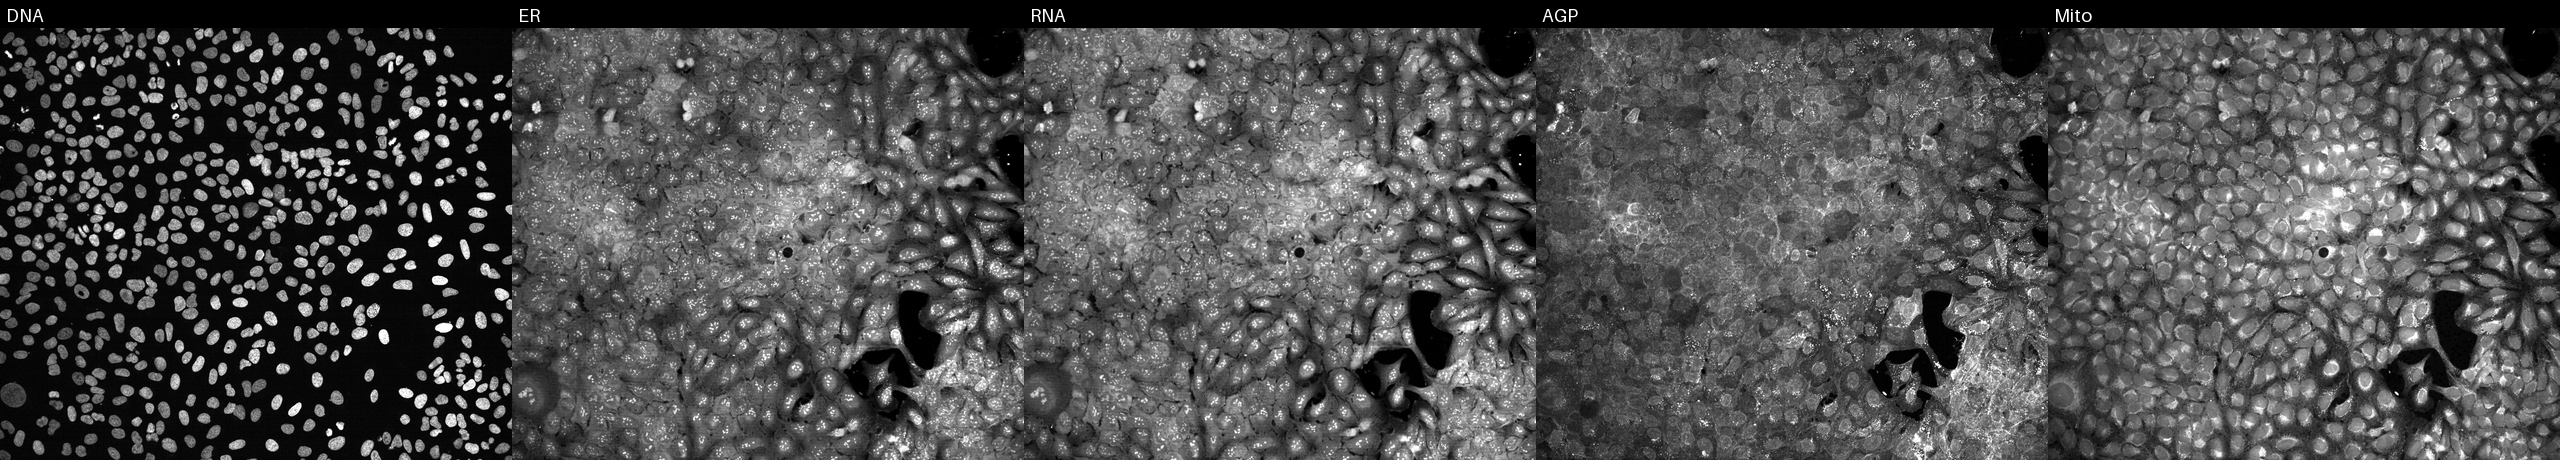
U2OS cells, Cell Painting assay, exposed to the positive-control compound aloxistatin (JUMP id JCP2022_085227). From left to right: DNA, ER, RNA, AGP, and Mito. Each panel is percentile-stretched 16-bit fluorescence. Source 13, plate CP-CC9-R1-02, well I01.